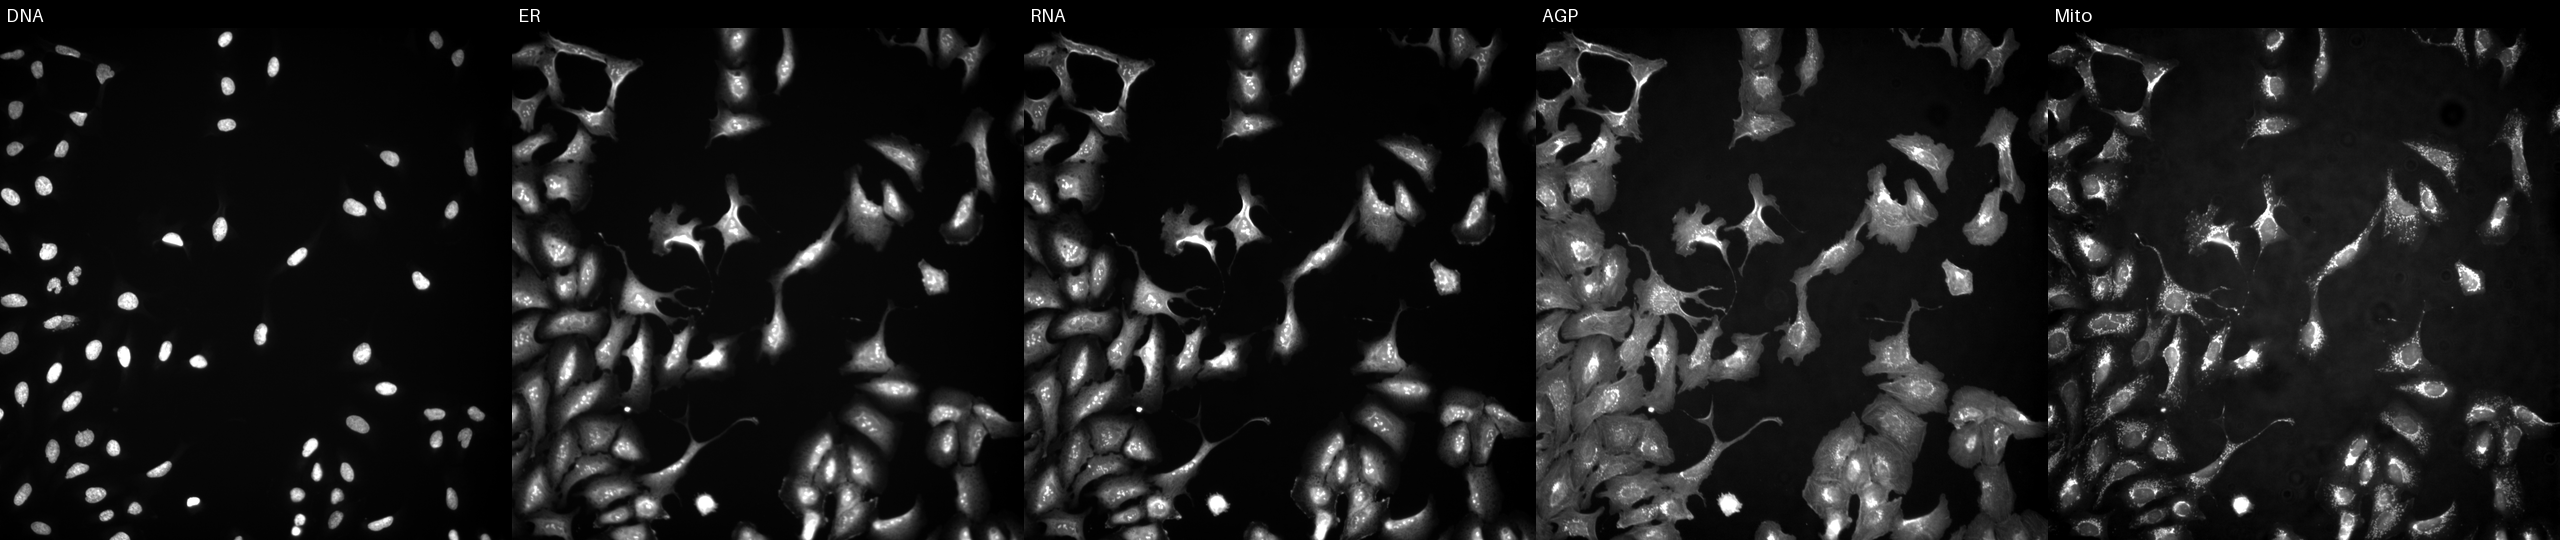
Five-channel Cell Painting image of U2OS cells with CDYL2 overexpressed (ORF). The five panels, left to right, show DNA (nuclei); ER (endoplasmic reticulum); RNA (nucleoli and cytoplasmic RNA); AGP (actin cytoskeleton, Golgi, and plasma membrane); Mito (mitochondria).